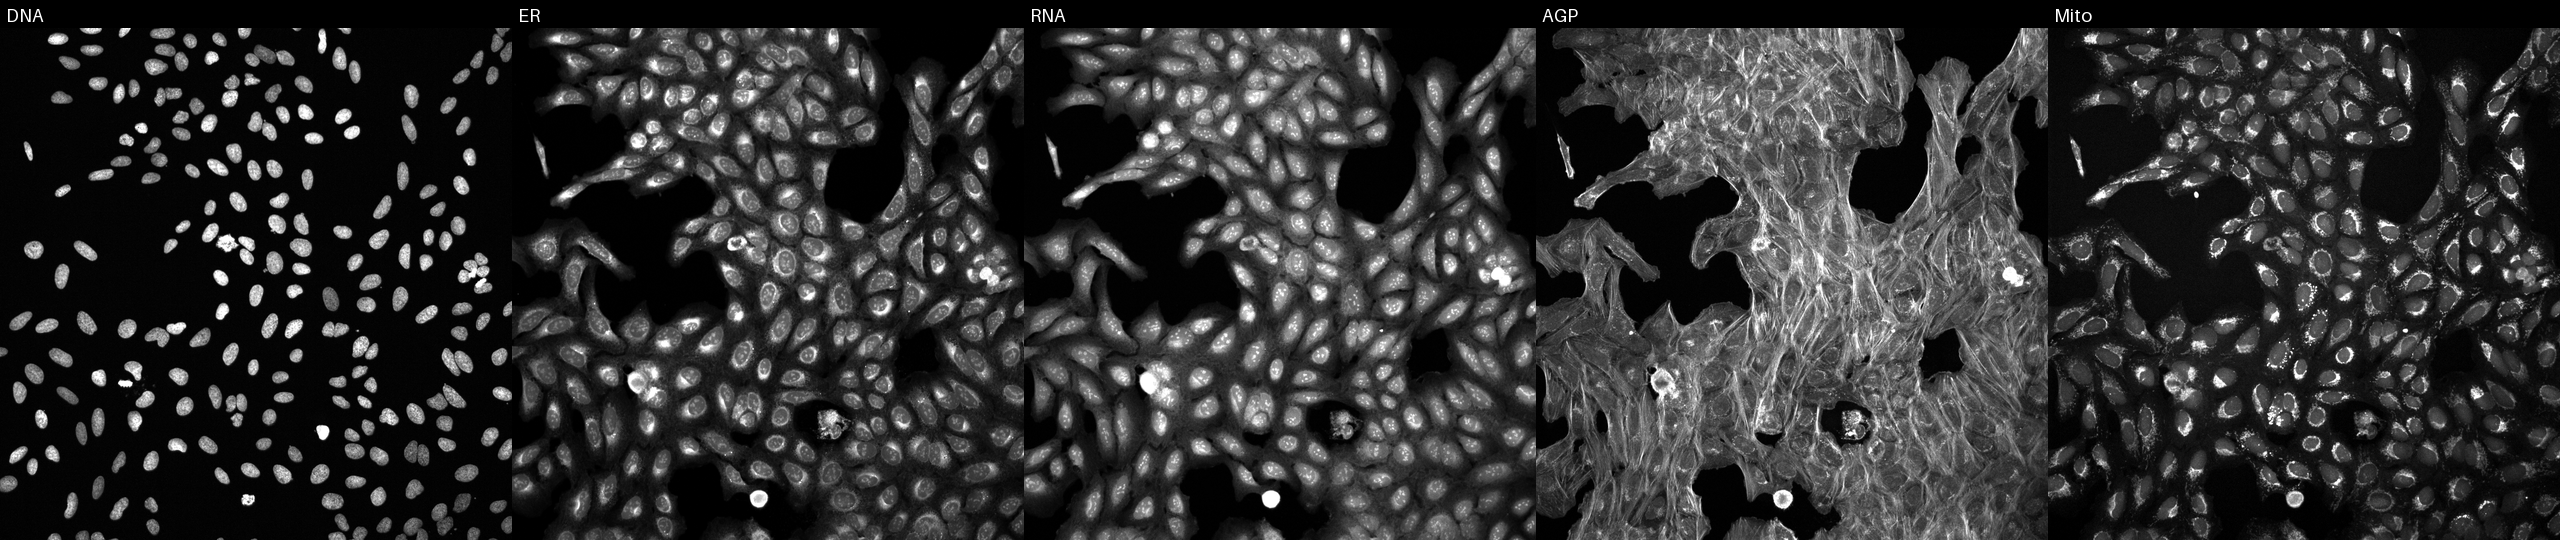
Panels show, left to right, DNA (nuclei); ER (endoplasmic reticulum); RNA (nucleoli and cytoplasmic RNA); AGP (actin cytoskeleton, Golgi, and plasma membrane); Mito (mitochondria). U2OS osteosarcoma cells exposed to DMSO alone as a negative control (JUMP id JCP2022_033924). Cell Painting assay, JUMP-CP dataset. Source 6, plate 110000293081, well E08.